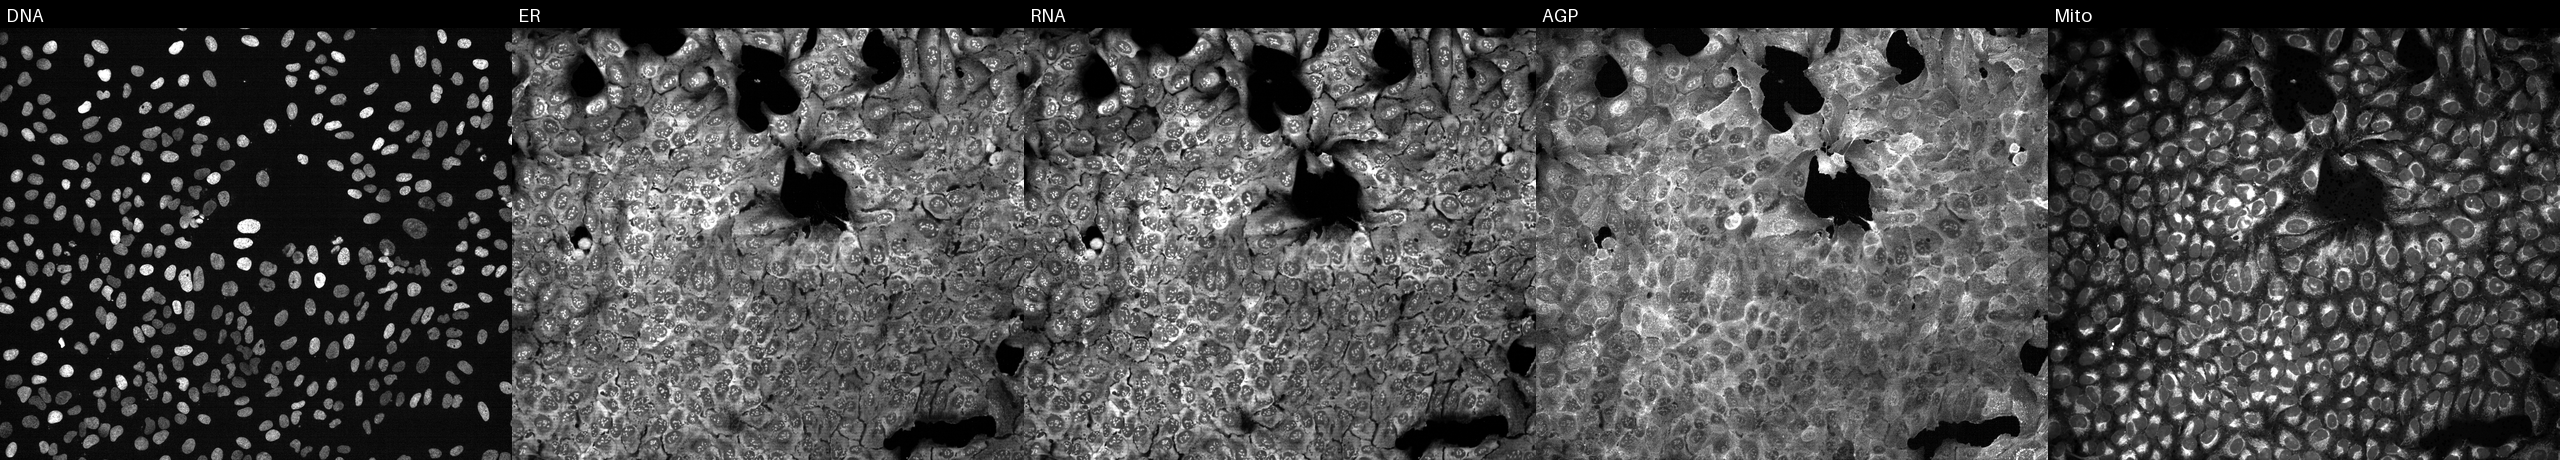
U2OS cells, Cell Painting assay, with KIF3B knocked out by CRISPR. From left to right: Hoechst 33342, concanavalin A, SYTO 14, phalloidin and WGA, MitoTracker. Each panel is percentile-stretched 16-bit fluorescence.